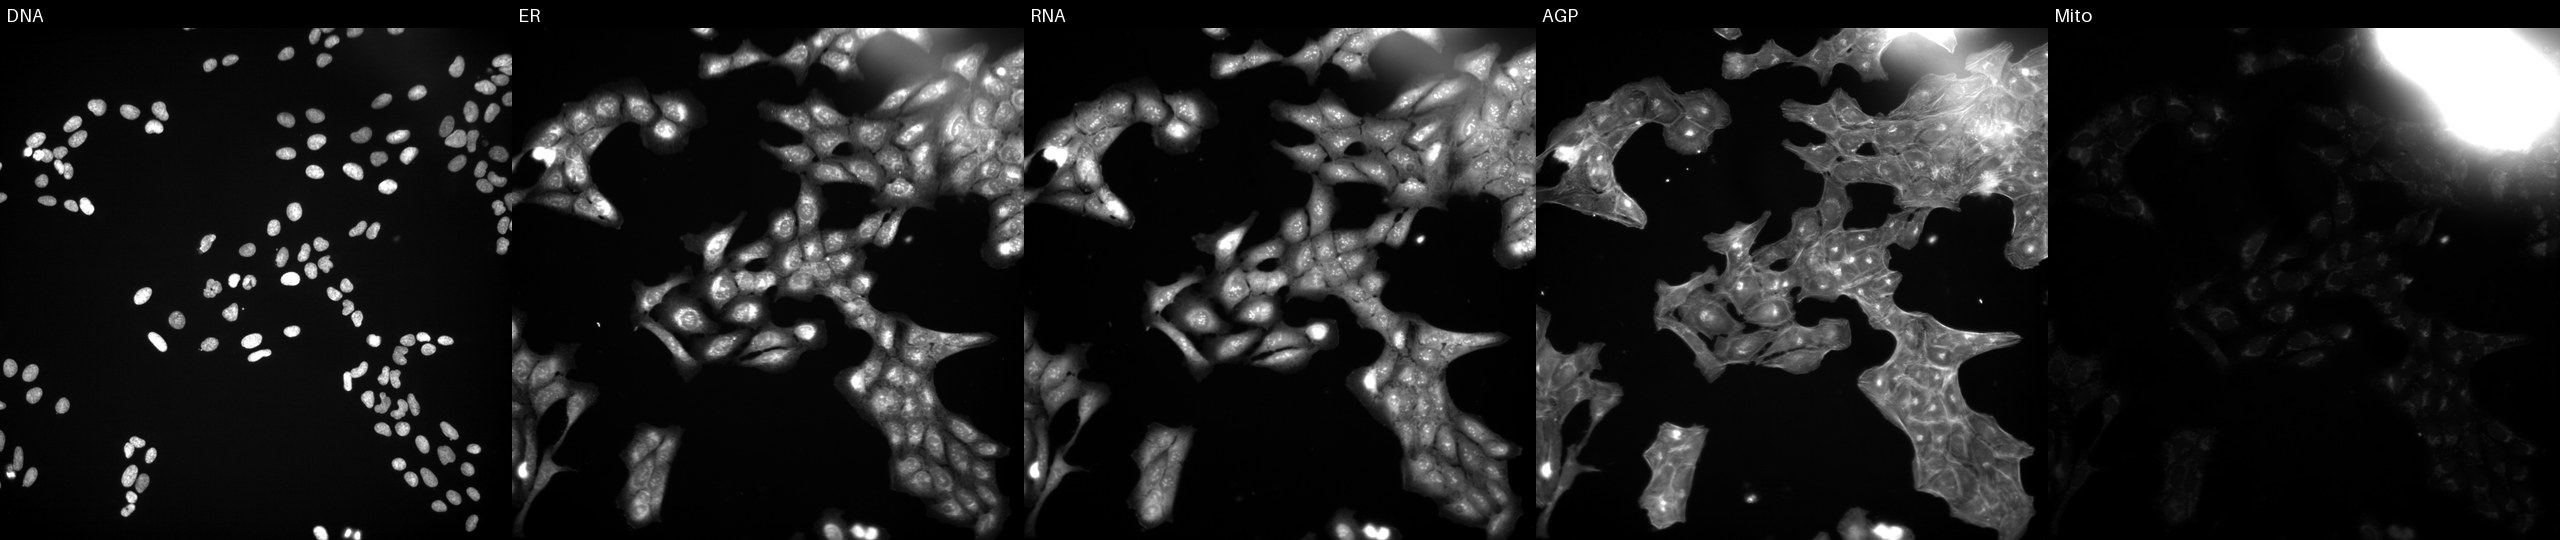
High-content fluorescence microscopy (Cell Painting). Cell line: U2OS. Perturbation: exposed to a small-molecule compound [SMILES: CCOC(=O)Nc1ccc(=NCc2ccc(F)cc2)[nH]c1N] (JUMP id JCP2022_042261). From left to right: Hoechst 33342, concanavalin A, SYTO 14, phalloidin and WGA, MitoTracker. Source 3, plate JCPQC053, well A23.